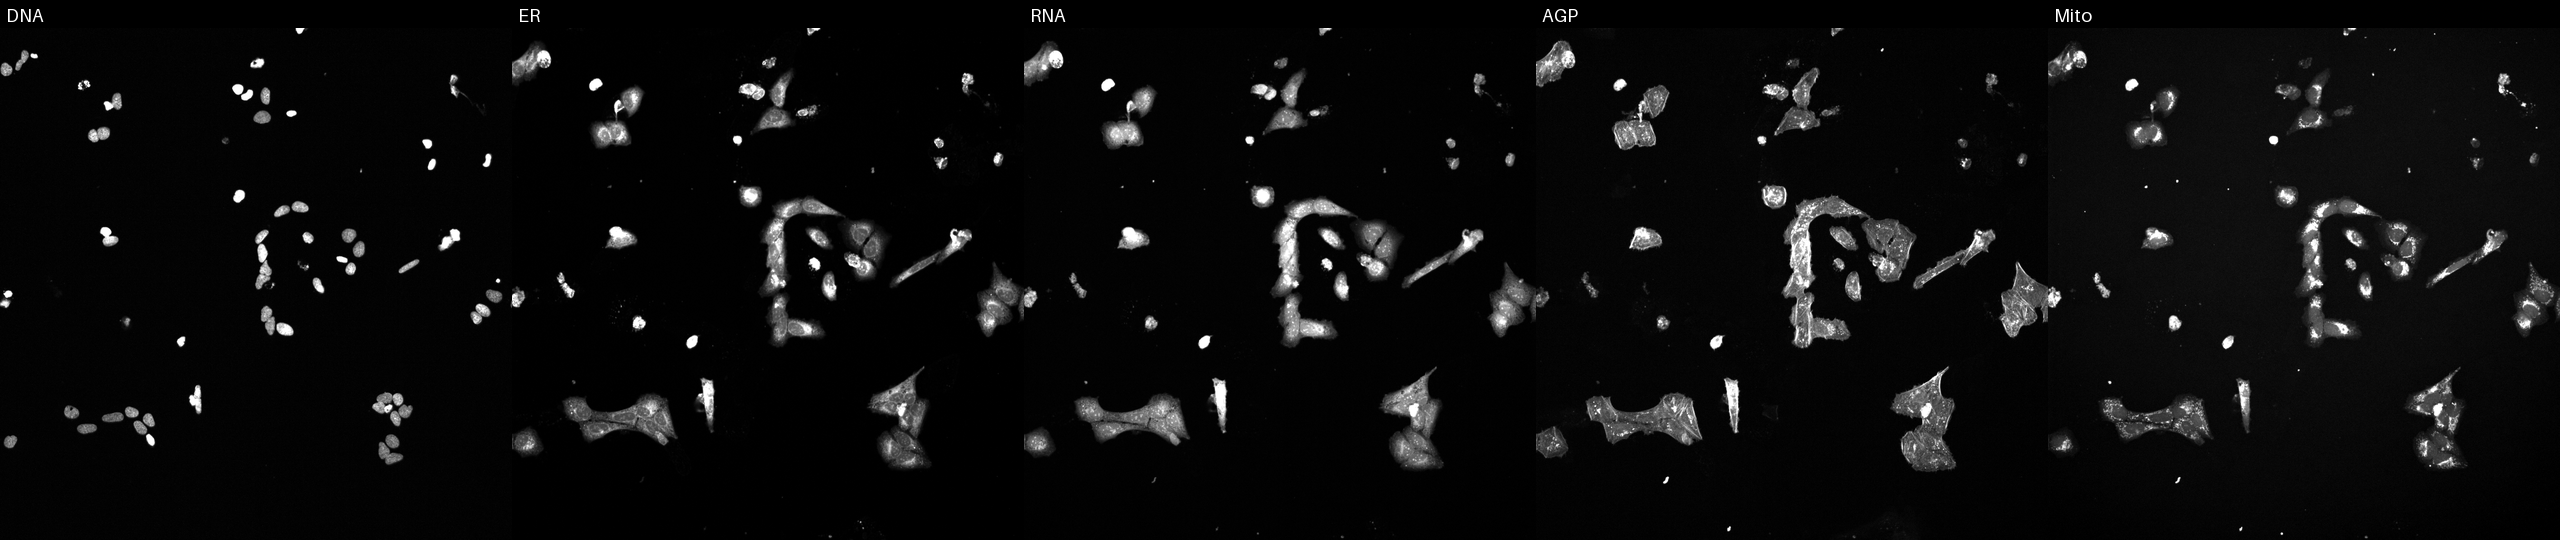
JUMP Cell Painting — TARGET2 plate. U2OS cells exposed to a small-molecule compound (JUMP id JCP2022_057971). From left to right: DNA (nuclei); ER (endoplasmic reticulum); RNA (nucleoli and cytoplasmic RNA); AGP (actin cytoskeleton, Golgi, and plasma membrane); Mito (mitochondria). Source 6, plate 110000293093, well K01.